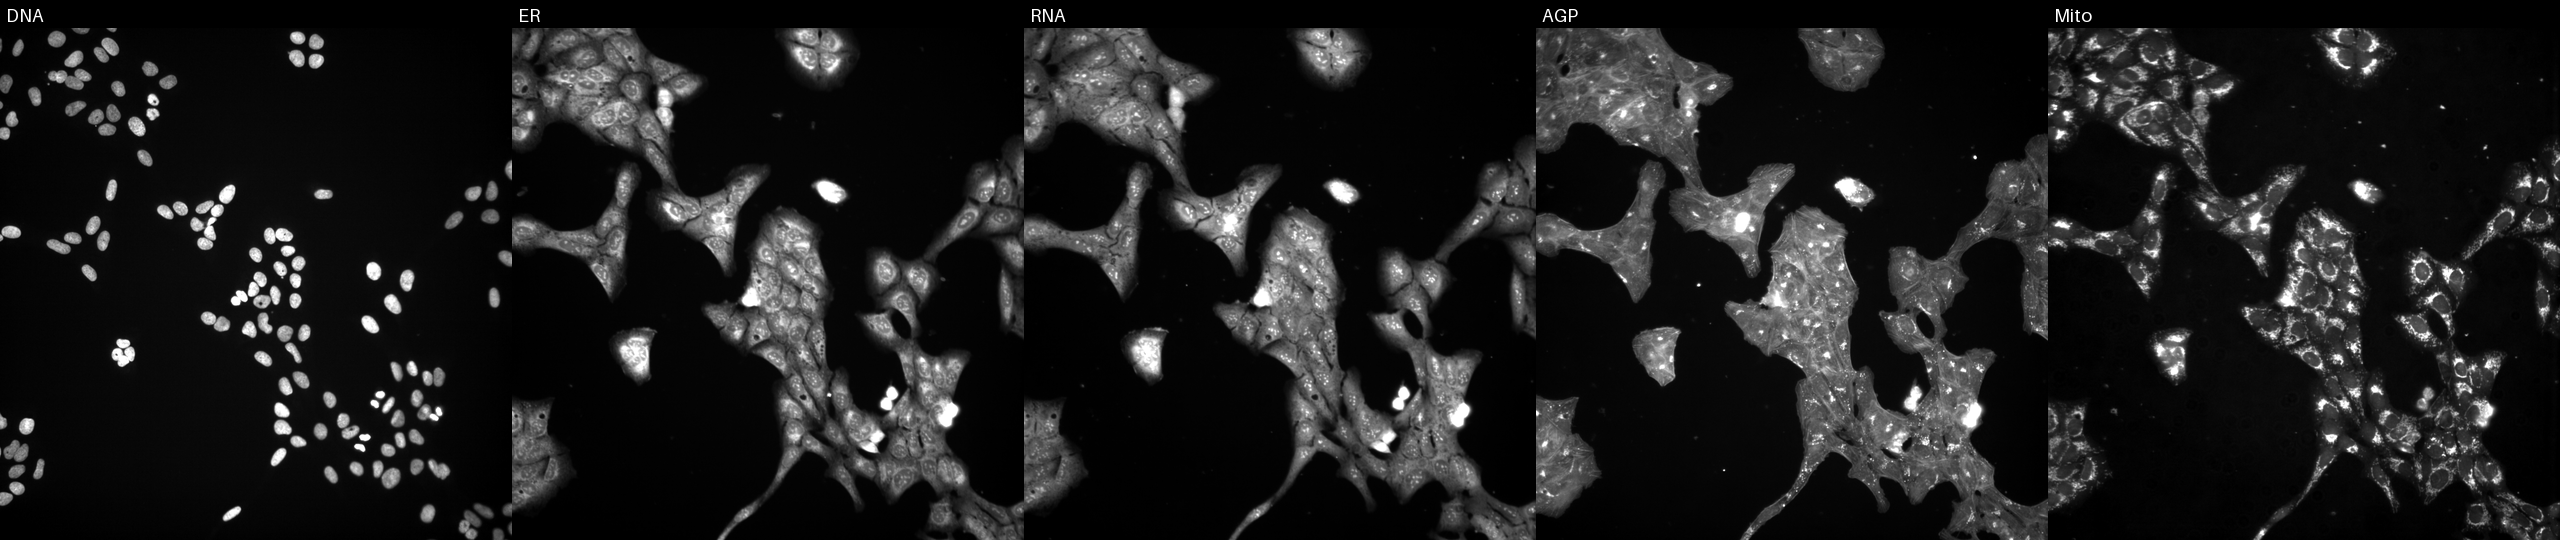
The five panels, left to right, show DNA (nuclei); ER (endoplasmic reticulum); RNA (nucleoli and cytoplasmic RNA); AGP (actin cytoskeleton, Golgi, and plasma membrane); Mito (mitochondria). U2OS osteosarcoma cells perturbed with a small-molecule compound. Cell Painting assay, JUMP-CP dataset.